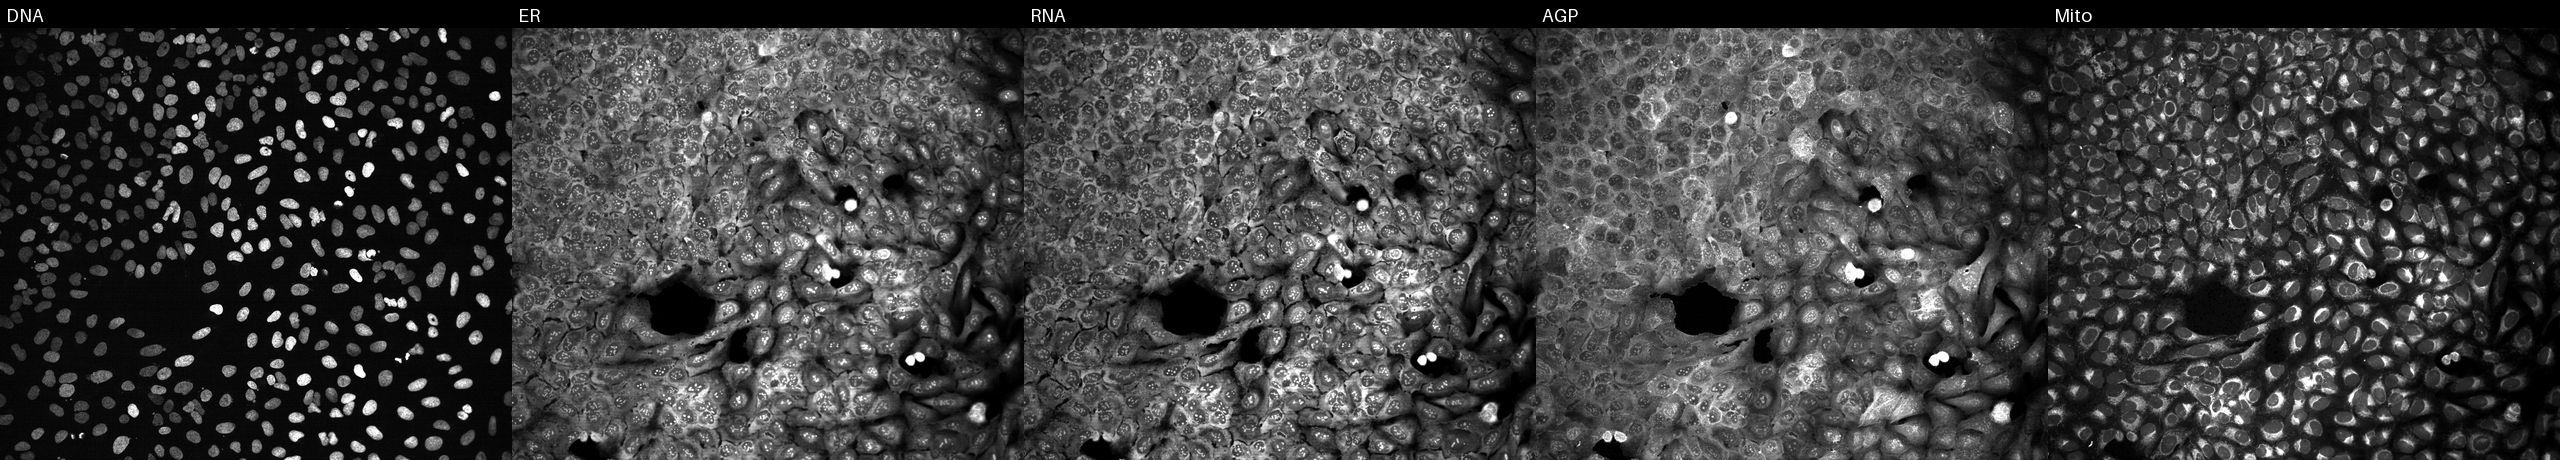
JUMP Cell Painting — CRISPR plate. U2OS cells with SLC27A3 knocked out by CRISPR (JUMP id JCP2022_806474). From left to right: DNA (nuclei); ER (endoplasmic reticulum); RNA (nucleoli and cytoplasmic RNA); AGP (actin cytoskeleton, Golgi, and plasma membrane); Mito (mitochondria).